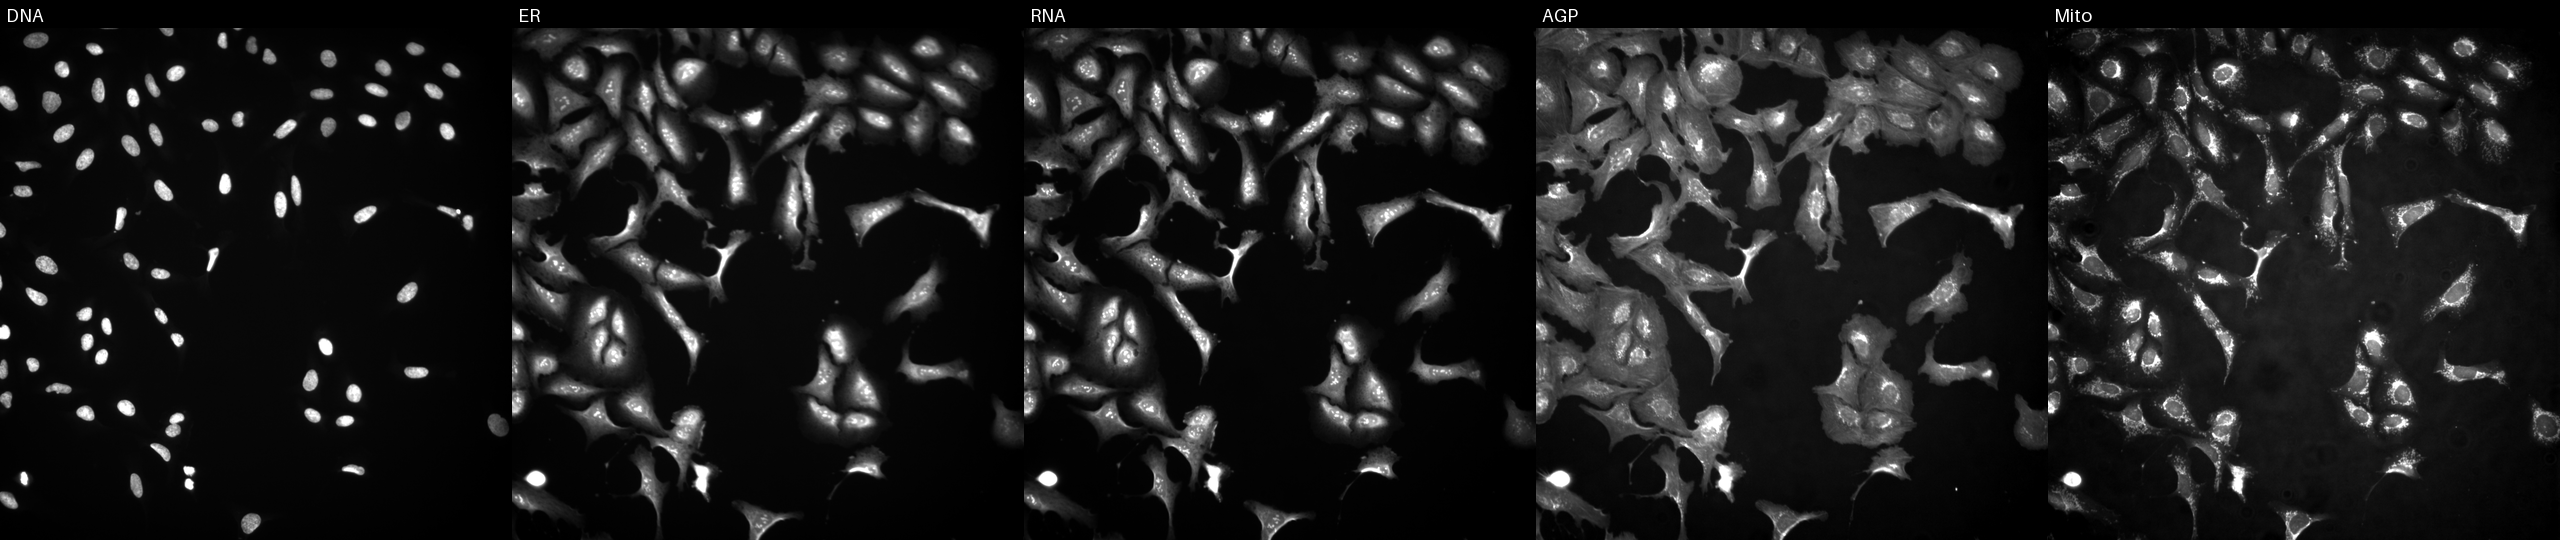
The five panels, left to right, show DNA (nuclei); ER (endoplasmic reticulum); RNA (nucleoli and cytoplasmic RNA); AGP (actin cytoskeleton, Golgi, and plasma membrane); Mito (mitochondria). U2OS osteosarcoma cells transduced with an ORF construct for ZNF572. Cell Painting assay, JUMP-CP dataset.